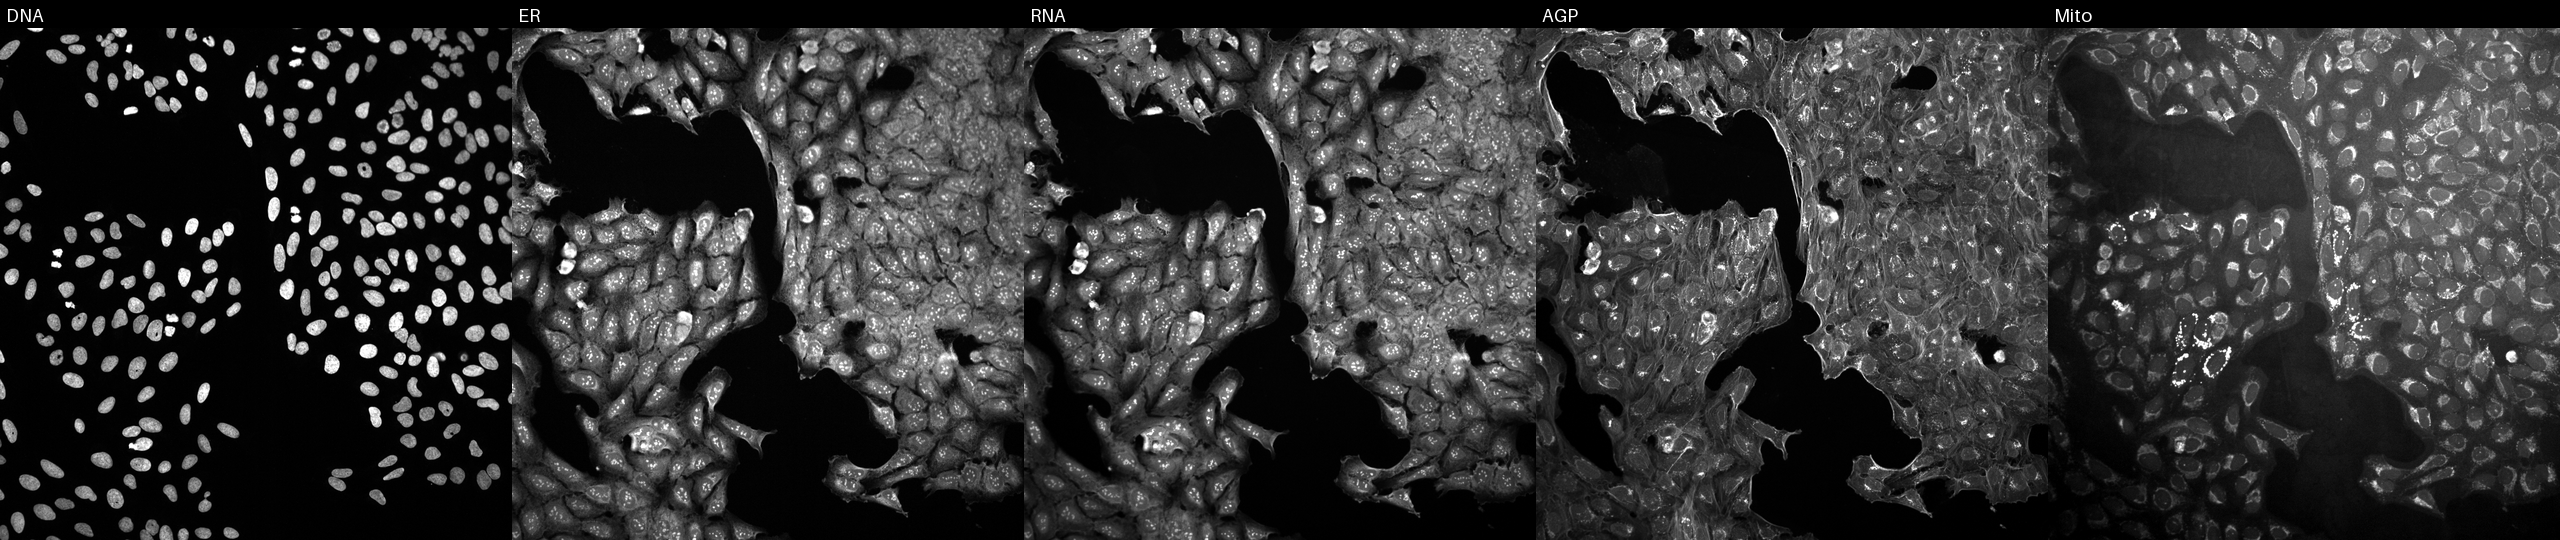
U2OS cells, Cell Painting assay, treated with quinidine (positive-control compound) (JUMP id JCP2022_050797). The five panels, left to right, show DNA (nuclei); ER (endoplasmic reticulum); RNA (nucleoli and cytoplasmic RNA); AGP (actin cytoskeleton, Golgi, and plasma membrane); Mito (mitochondria). Each panel is percentile-stretched 16-bit fluorescence. Source 10, plate Dest210531-152149, well O01.